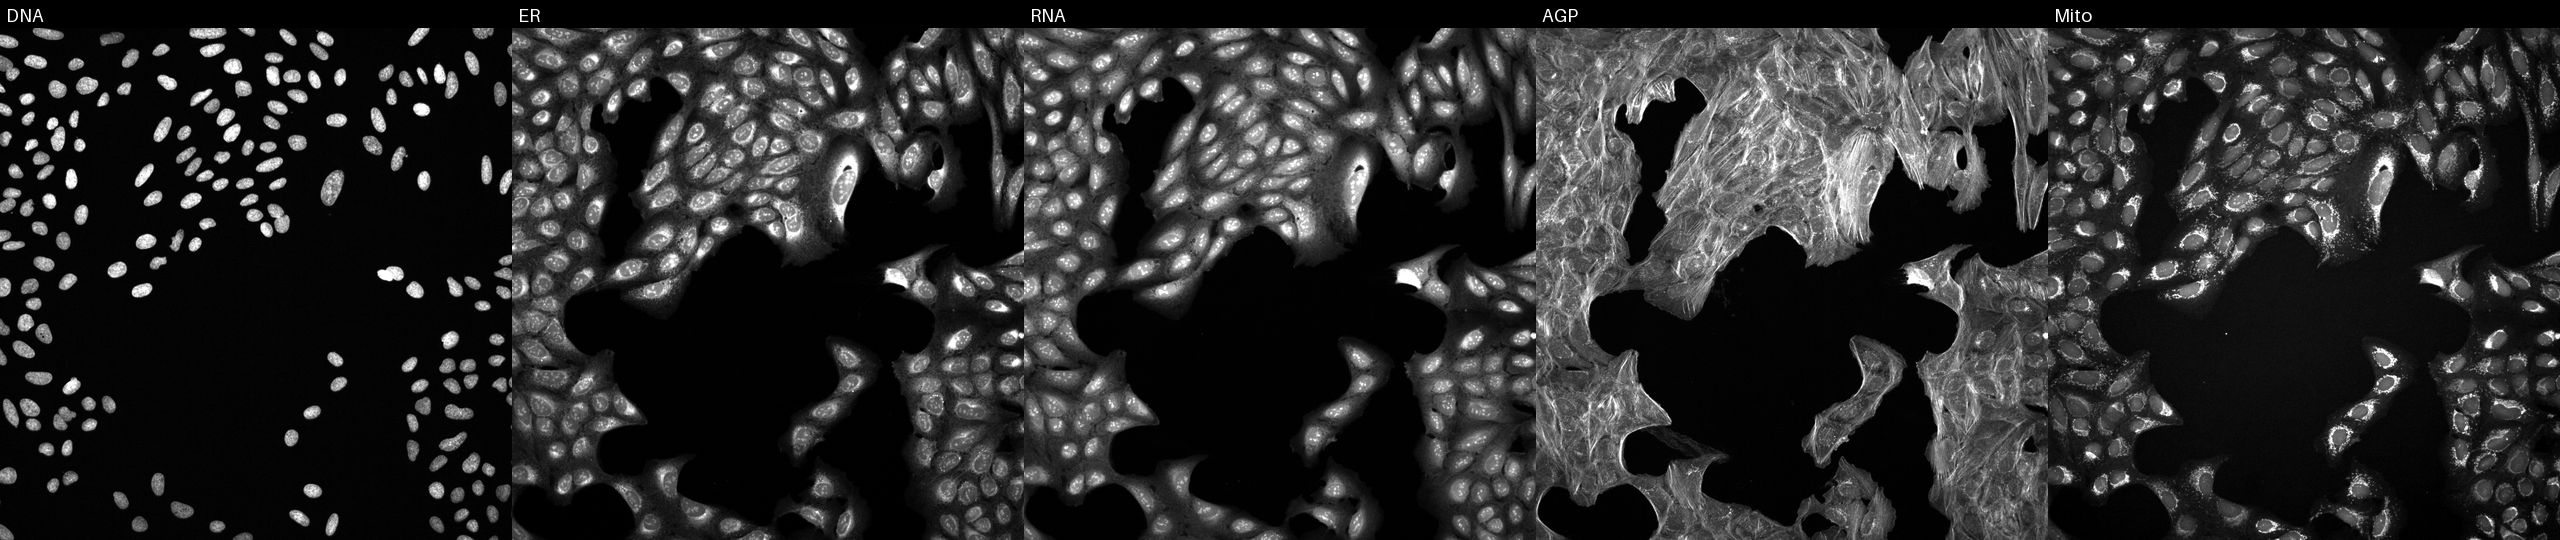
This image strip shows the five Cell Painting channels for a single field of U2OS cells exposed to a small-molecule compound. Channels (left→right): DNA (nuclei); ER (endoplasmic reticulum); RNA (nucleoli and cytoplasmic RNA); AGP (actin cytoskeleton, Golgi, and plasma membrane); Mito (mitochondria). Source 6, plate 110000293082, well P11.